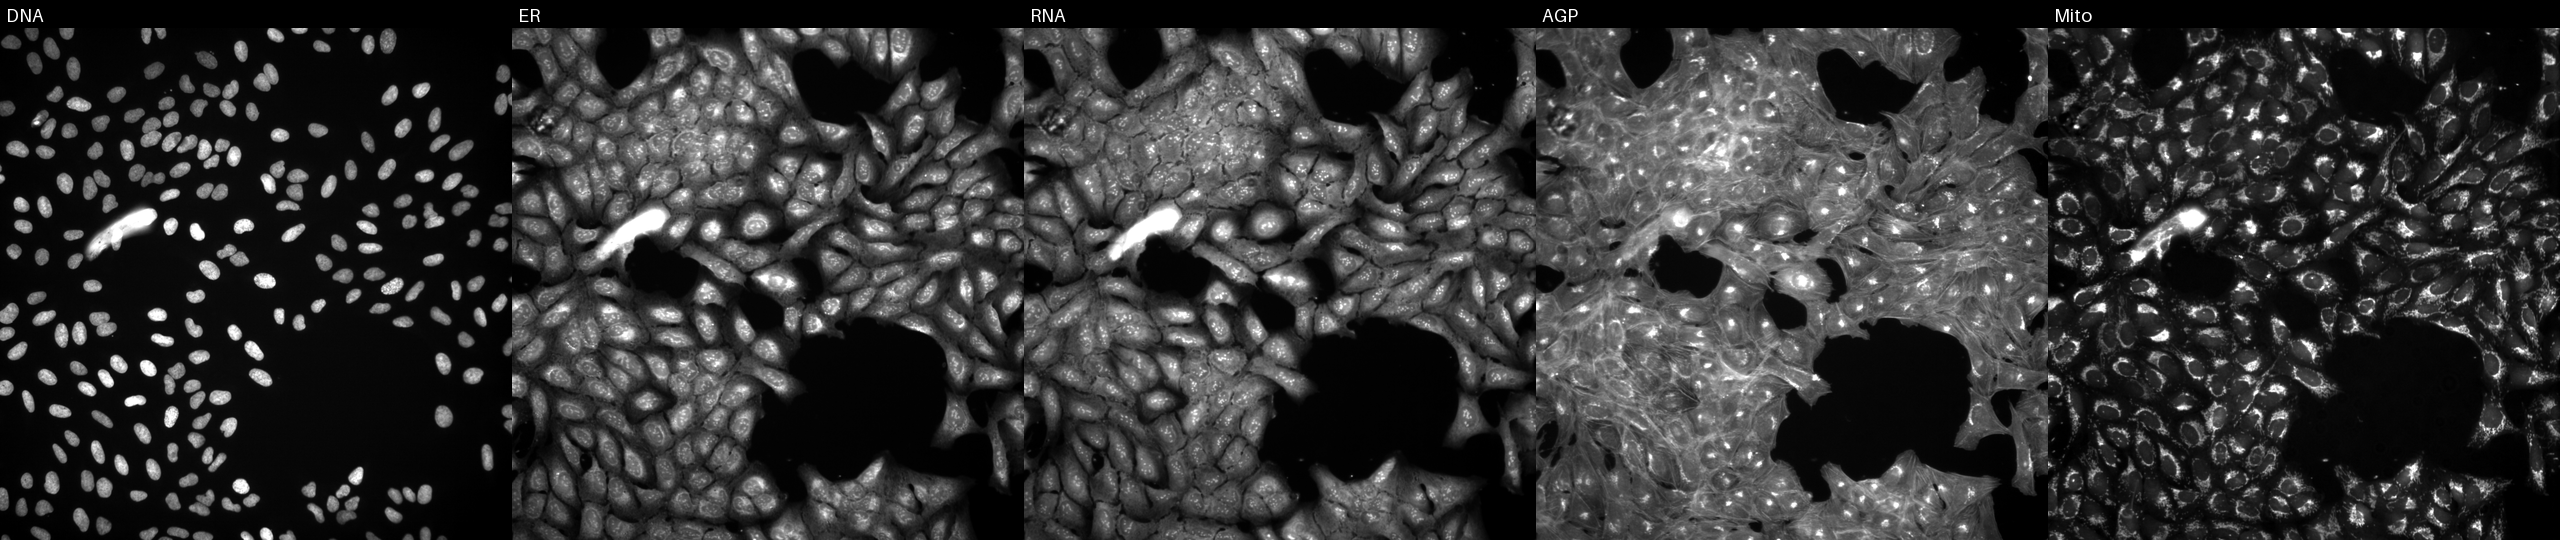
High-content fluorescence microscopy (Cell Painting). Cell line: U2OS. Perturbation: treated with DMSO vehicle only (negative control) (JUMP id JCP2022_033924). From left to right: DNA, ER, RNA, AGP, and Mito.